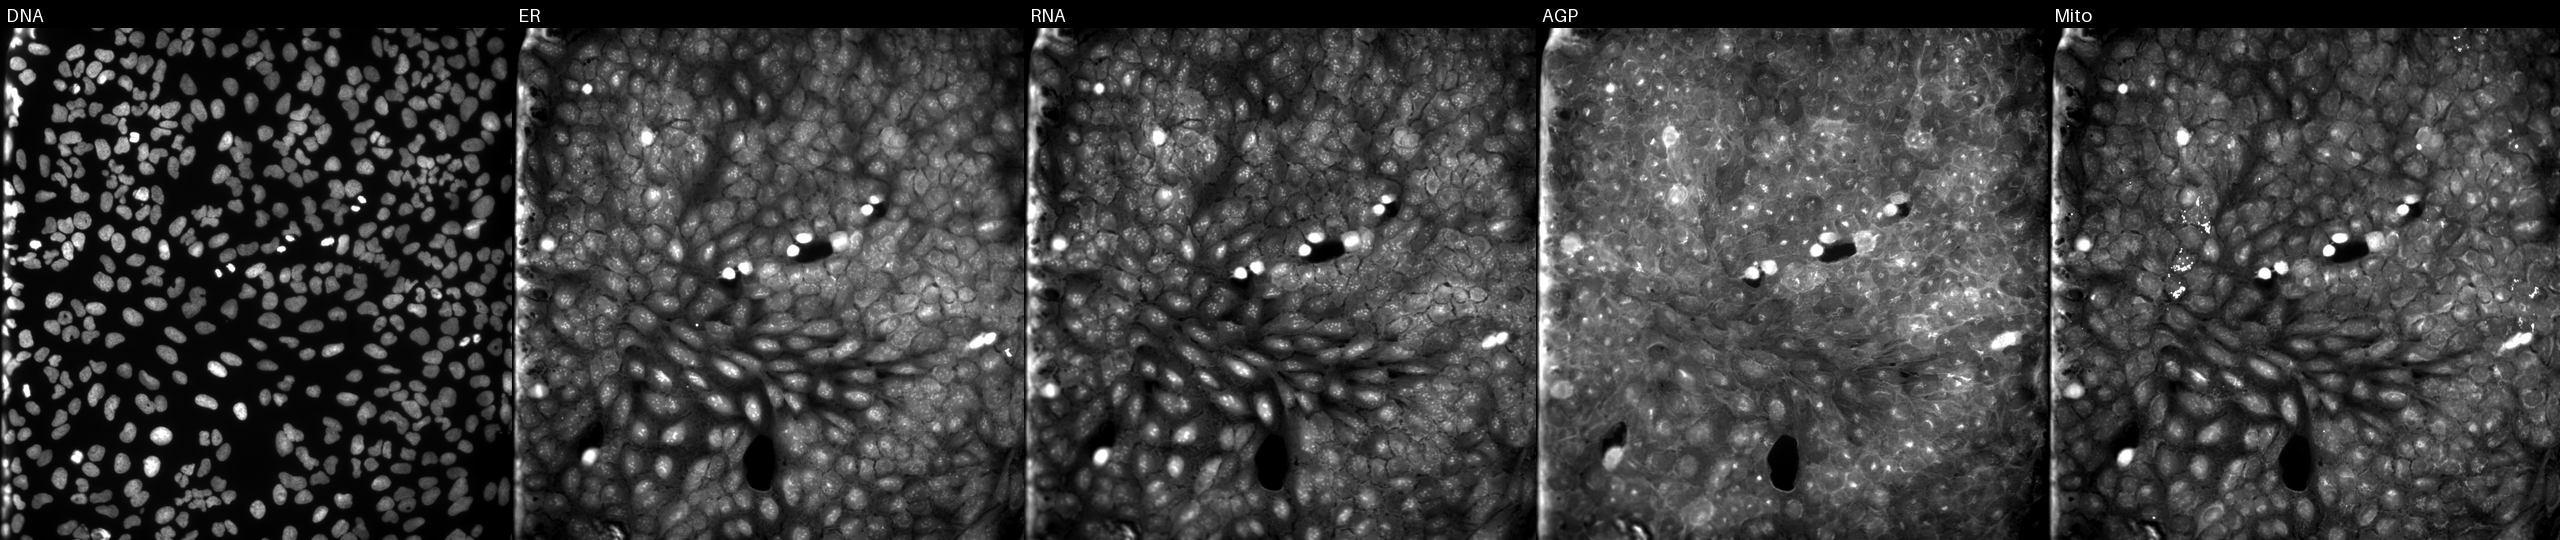
JUMP Cell Painting — COMPOUND plate. U2OS cells exposed to a small-molecule compound (InChIKey XXQHPVGGNYOXSK-UHFFFAOYSA-N) (JUMP id JCP2022_106716). From left to right: DNA, ER, RNA, AGP, and Mito. Source 9, plate GR00003382, well S13.